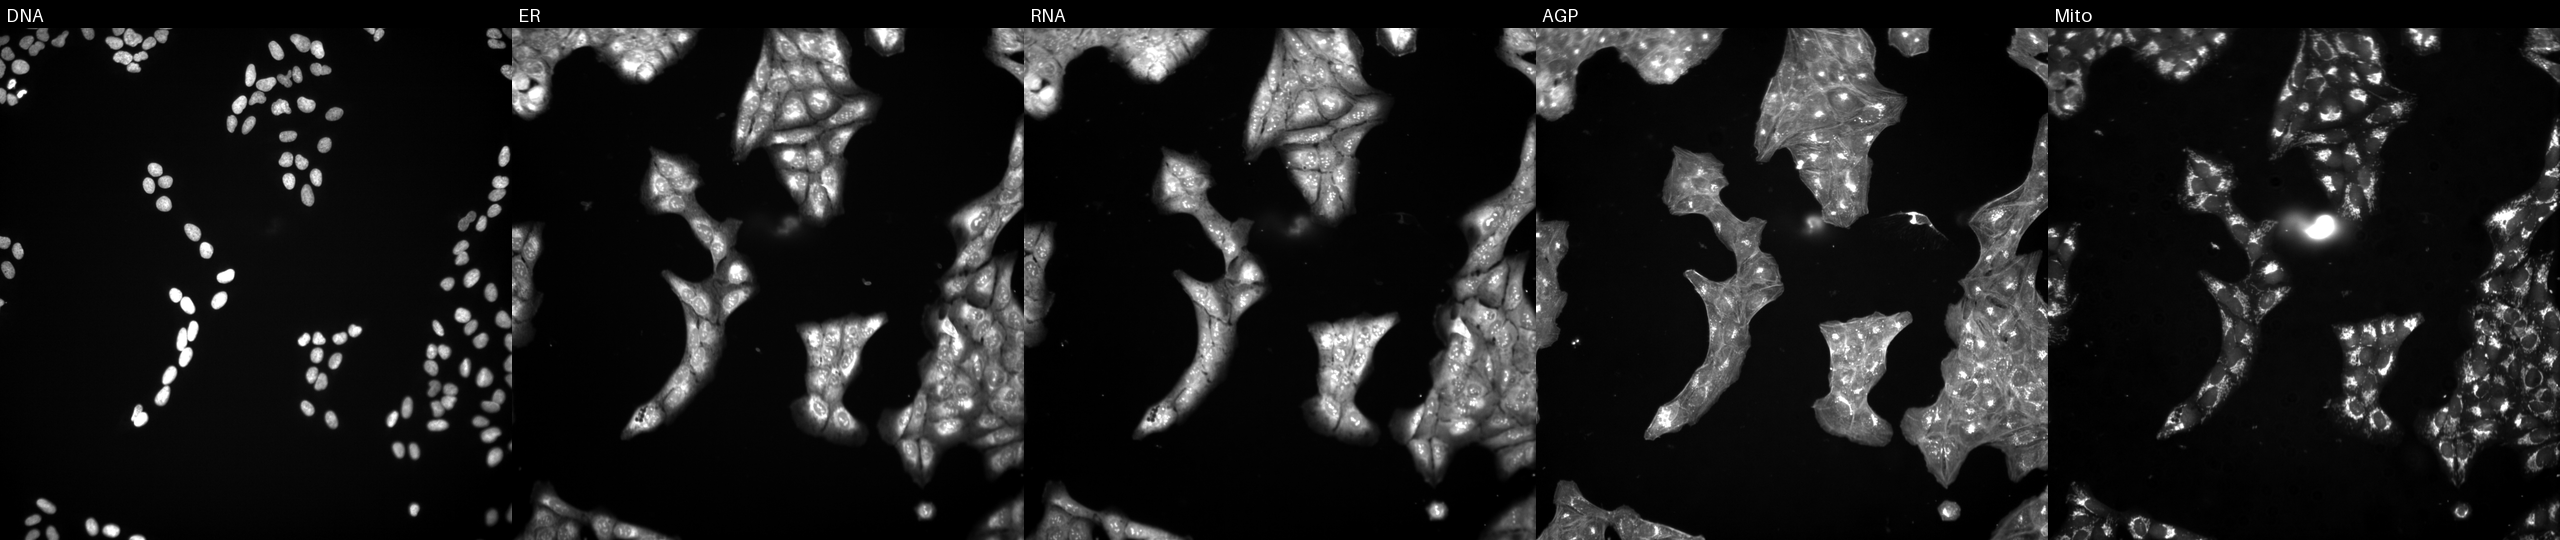
The five panels, left to right, show DNA, ER, RNA, AGP, and Mito. U2OS osteosarcoma cells treated with a small-molecule compound (InChIKey KDCUZTJMCYJDIU-UHFFFAOYSA-N) [SMILES: CN1CCN(c2[nH]c(=Nc3cccc(O)c3)nc3ccccc23)CC1]. Cell Painting assay, JUMP-CP dataset.